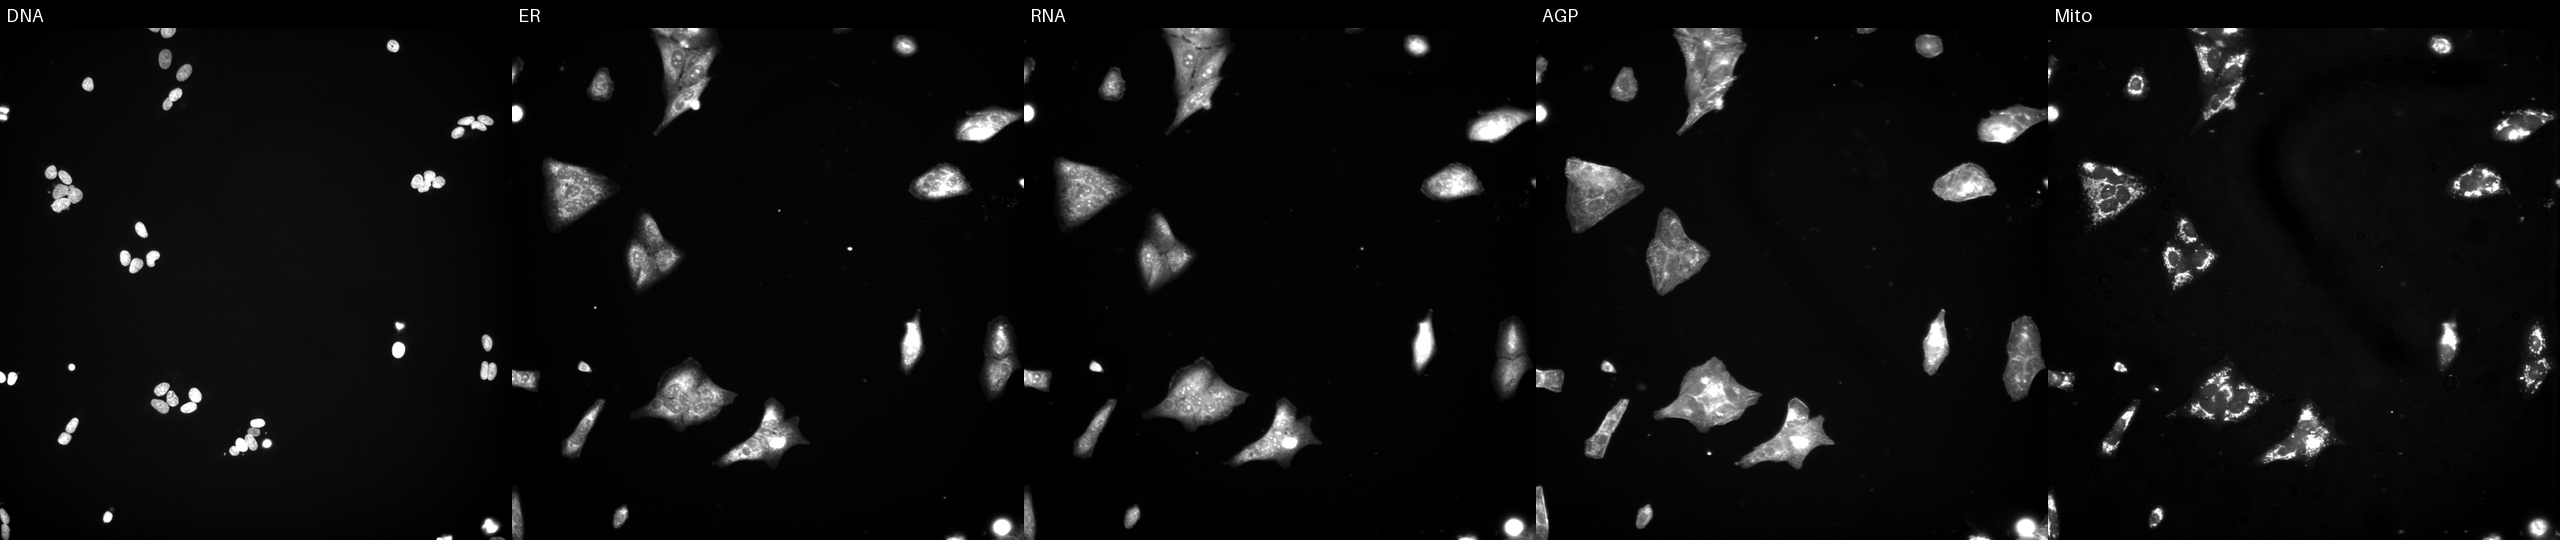
Five-channel Cell Painting image of U2OS cells perturbed with a small-molecule compound (InChIKey JOOXLOJCABQBSG-UHFFFAOYSA-N) [SMILES: Cc1c[nH]c(=Nc2ccc(OCCN3CCCC3)cc2)[nH]c1=Nc1cccc(S(=O)(=O)NC(C)(C)C)c1] (JUMP id JCP2022_041139). From left to right: DNA (nuclei); ER (endoplasmic reticulum); RNA (nucleoli and cytoplasmic RNA); AGP (actin cytoskeleton, Golgi, and plasma membrane); Mito (mitochondria). Source 3, plate JCPQC053, well M22.